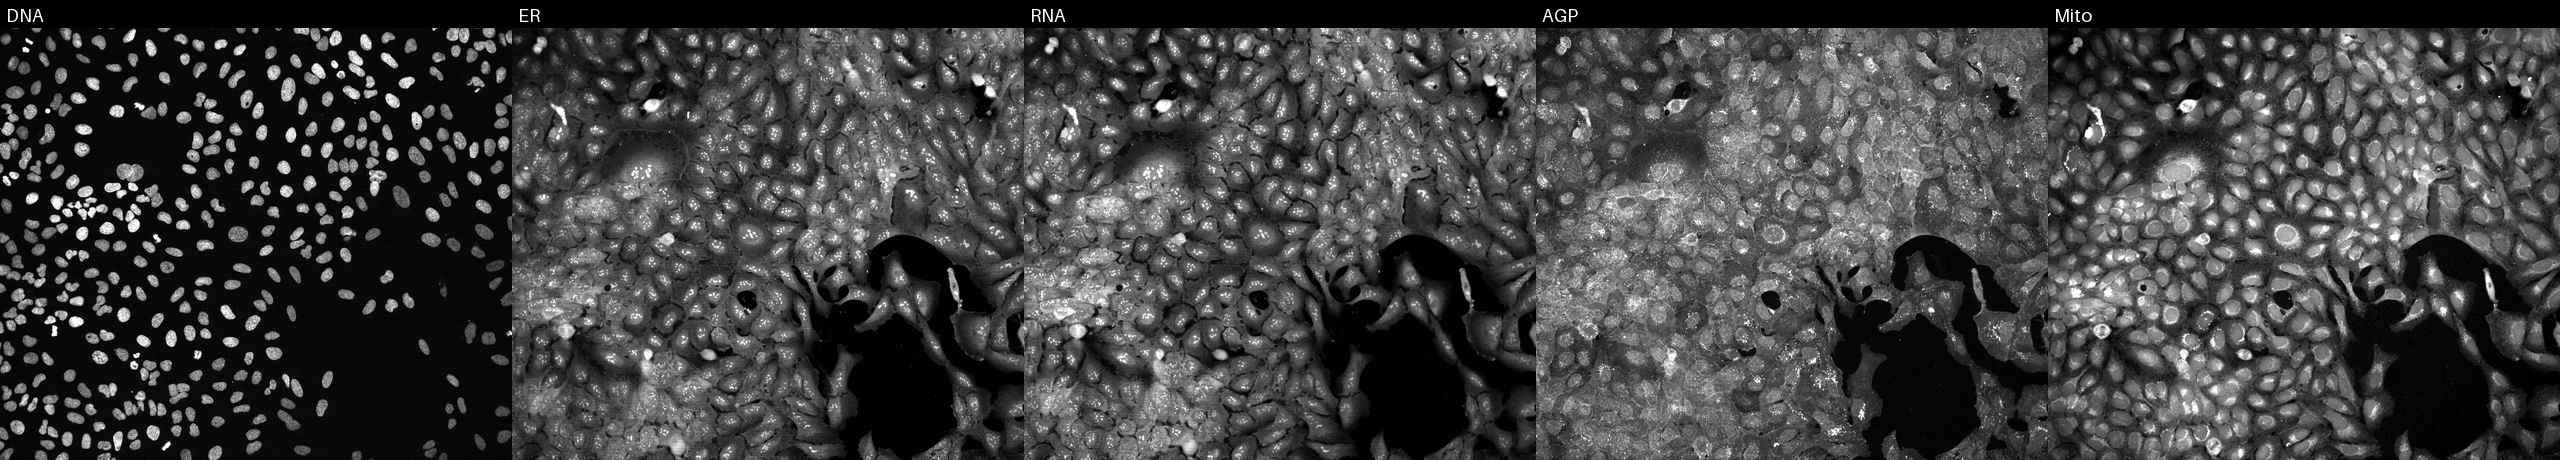
JUMP Cell Painting — CRISPR plate. U2OS cells CRISPR-edited to disrupt SCLY (JUMP id JCP2022_806200). Channels (left→right): DNA (nuclei); ER (endoplasmic reticulum); RNA (nucleoli and cytoplasmic RNA); AGP (actin cytoskeleton, Golgi, and plasma membrane); Mito (mitochondria). Source 13, plate CP-CC9-R1-02, well G16.